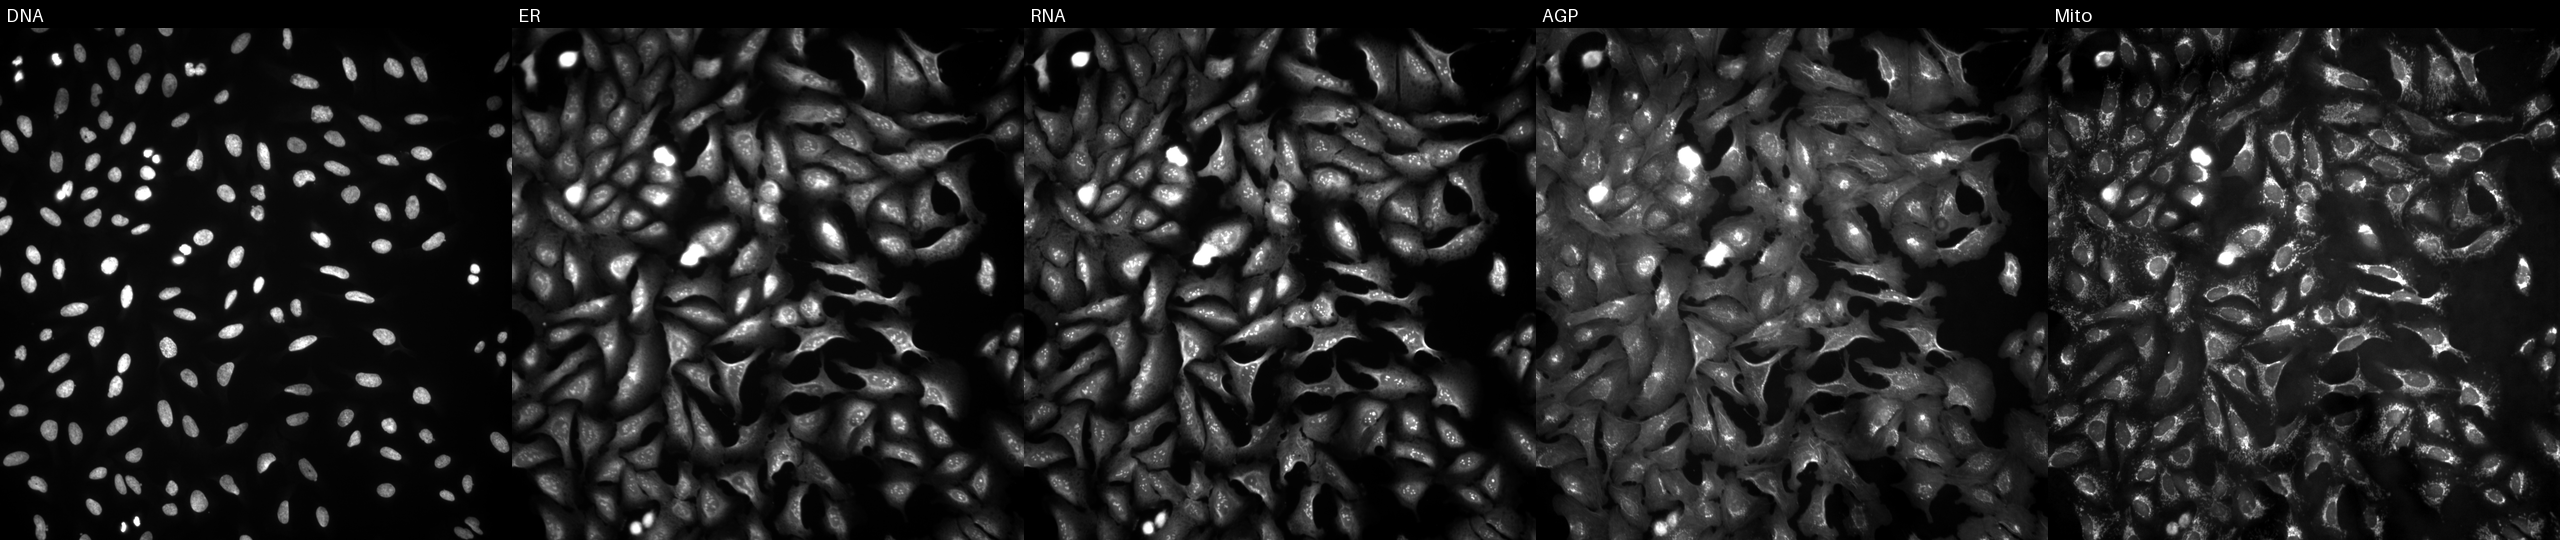
This image strip shows the five Cell Painting channels for a single field of U2OS cells overexpressing REPS1 via ORF transduction. Panels show, left to right, Hoechst 33342, concanavalin A, SYTO 14, phalloidin and WGA, MitoTracker. Source 4, plate BR00121543, well F03.